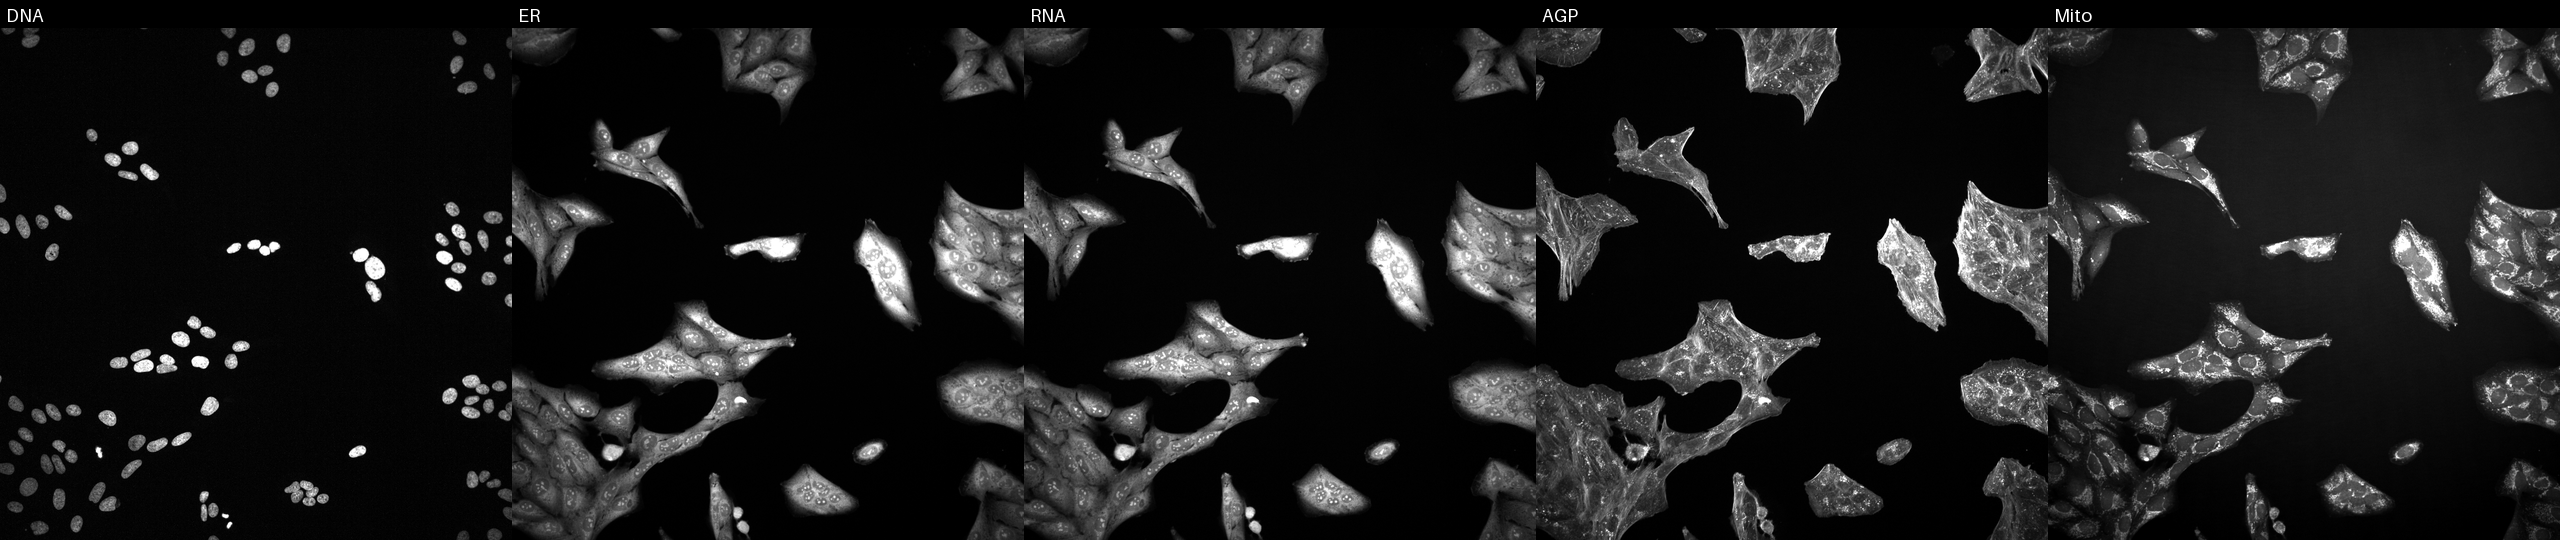
This image strip shows the five Cell Painting channels for a single field of U2OS cells perturbed with a small-molecule compound [SMILES: CCN1CCN(Cc2ccc(C(=O)Nc3ccc(C)c(Oc4ccc5[nH]c(O)cc5c4)c3)cc2C(F)(F)F)CC1] (JUMP id JCP2022_092256). Channels (left→right): DNA, ER, RNA, AGP, and Mito.